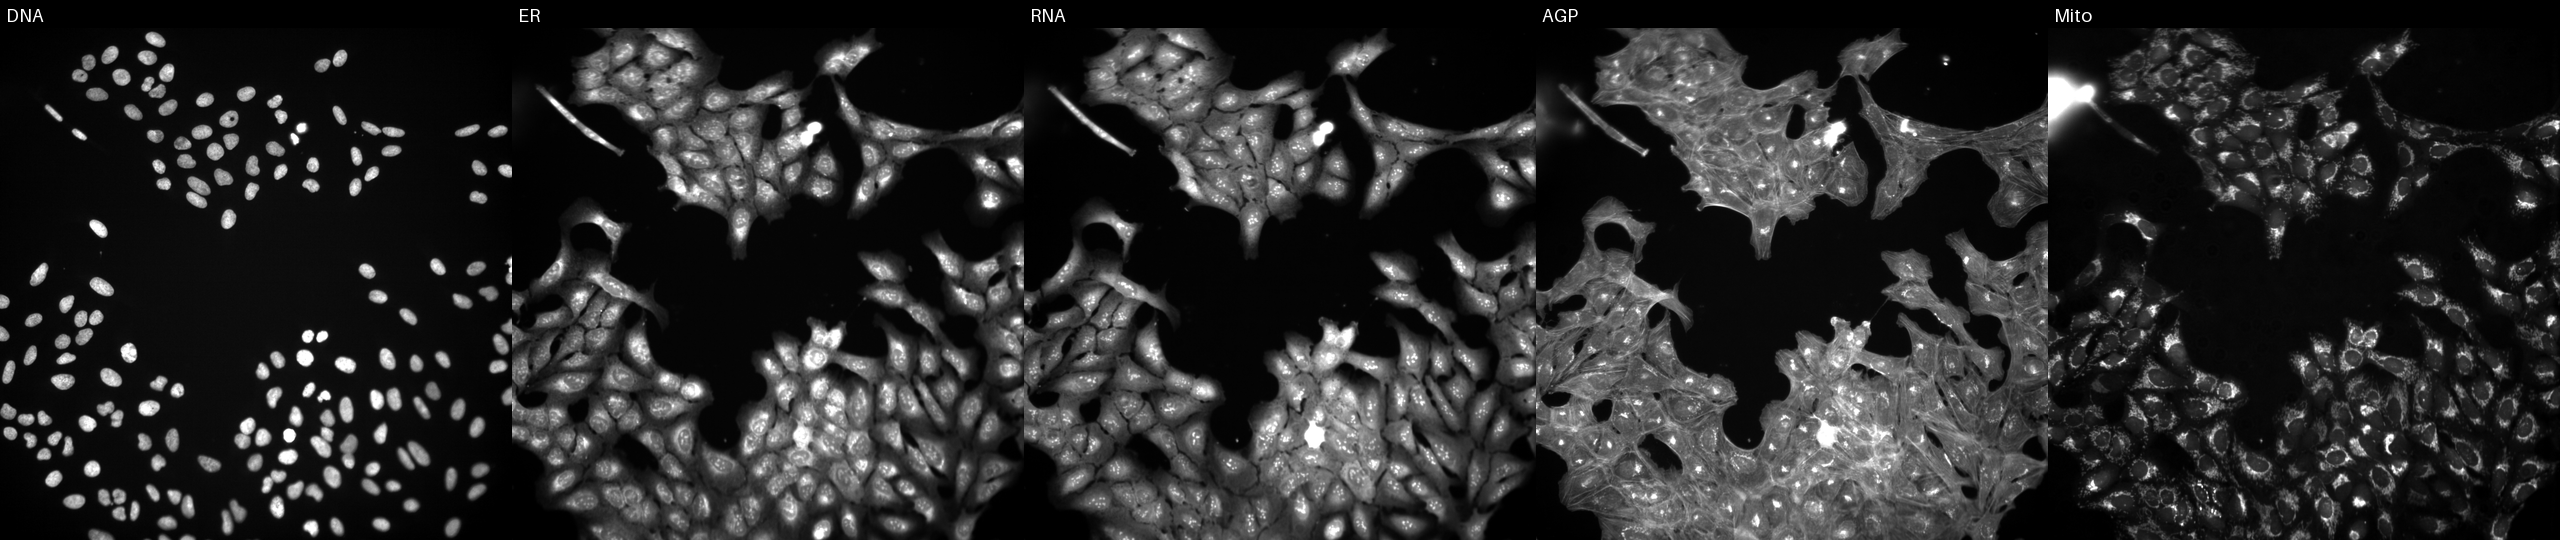
This image strip shows the five Cell Painting channels for a single field of U2OS cells perturbed with a small-molecule compound (InChIKey SHZKQBHERIJWAO-UHFFFAOYSA-N) (JUMP id JCP2022_083372). Panels show, left to right, Hoechst 33342, concanavalin A, SYTO 14, phalloidin and WGA, MitoTracker.